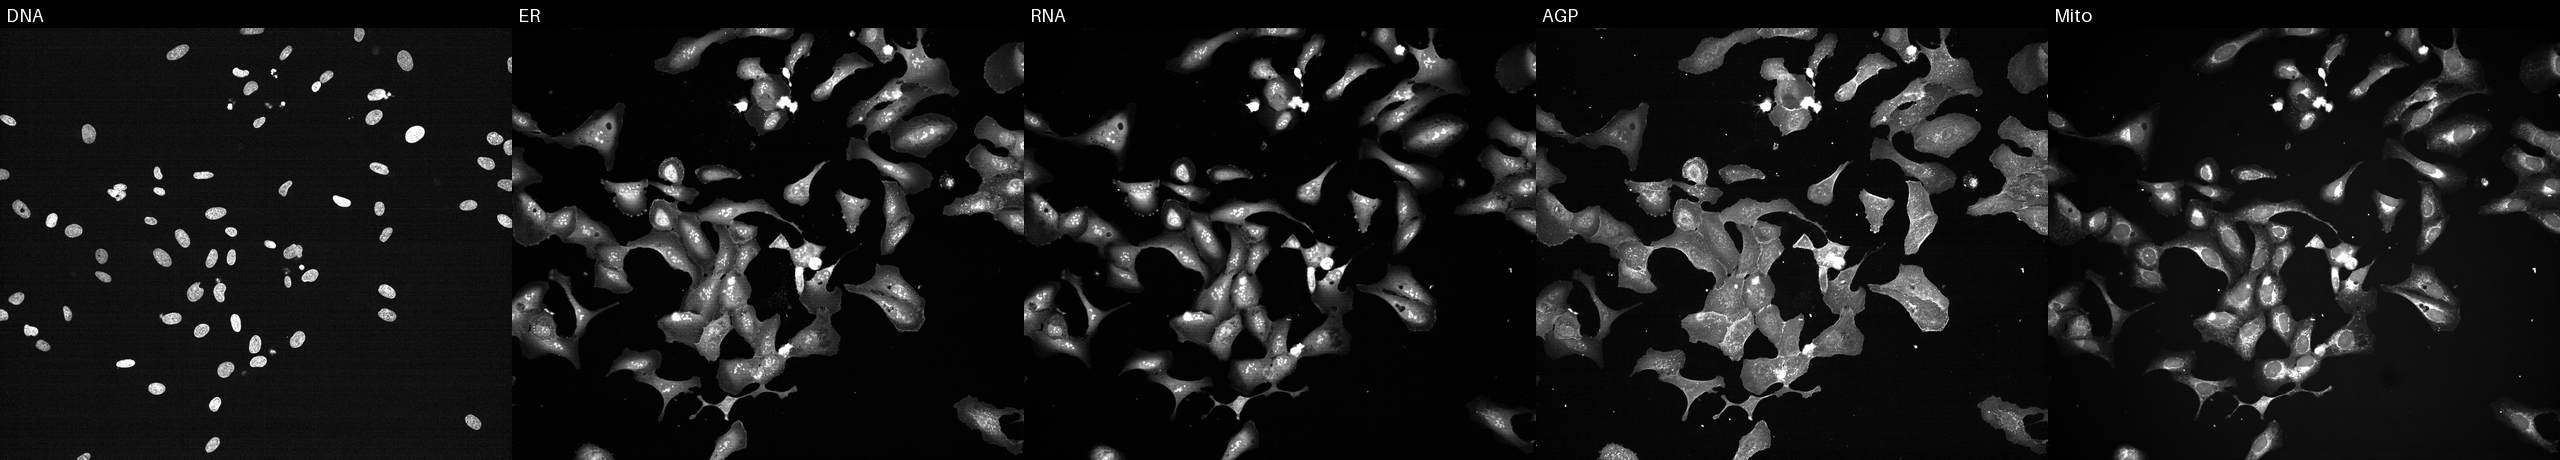
This image strip shows the five Cell Painting channels for a single field of U2OS cells treated with a small-molecule compound (InChIKey HUXYBQXJVXOMKX-UHFFFAOYSA-N) [SMILES: CC(C)CC(=O)N=c1[nH][nH]c2c1CN(C(=O)C1CCN(C)CC1)C2(C)C] (JUMP id JCP2022_032771). From left to right: DNA, ER, RNA, AGP, and Mito.